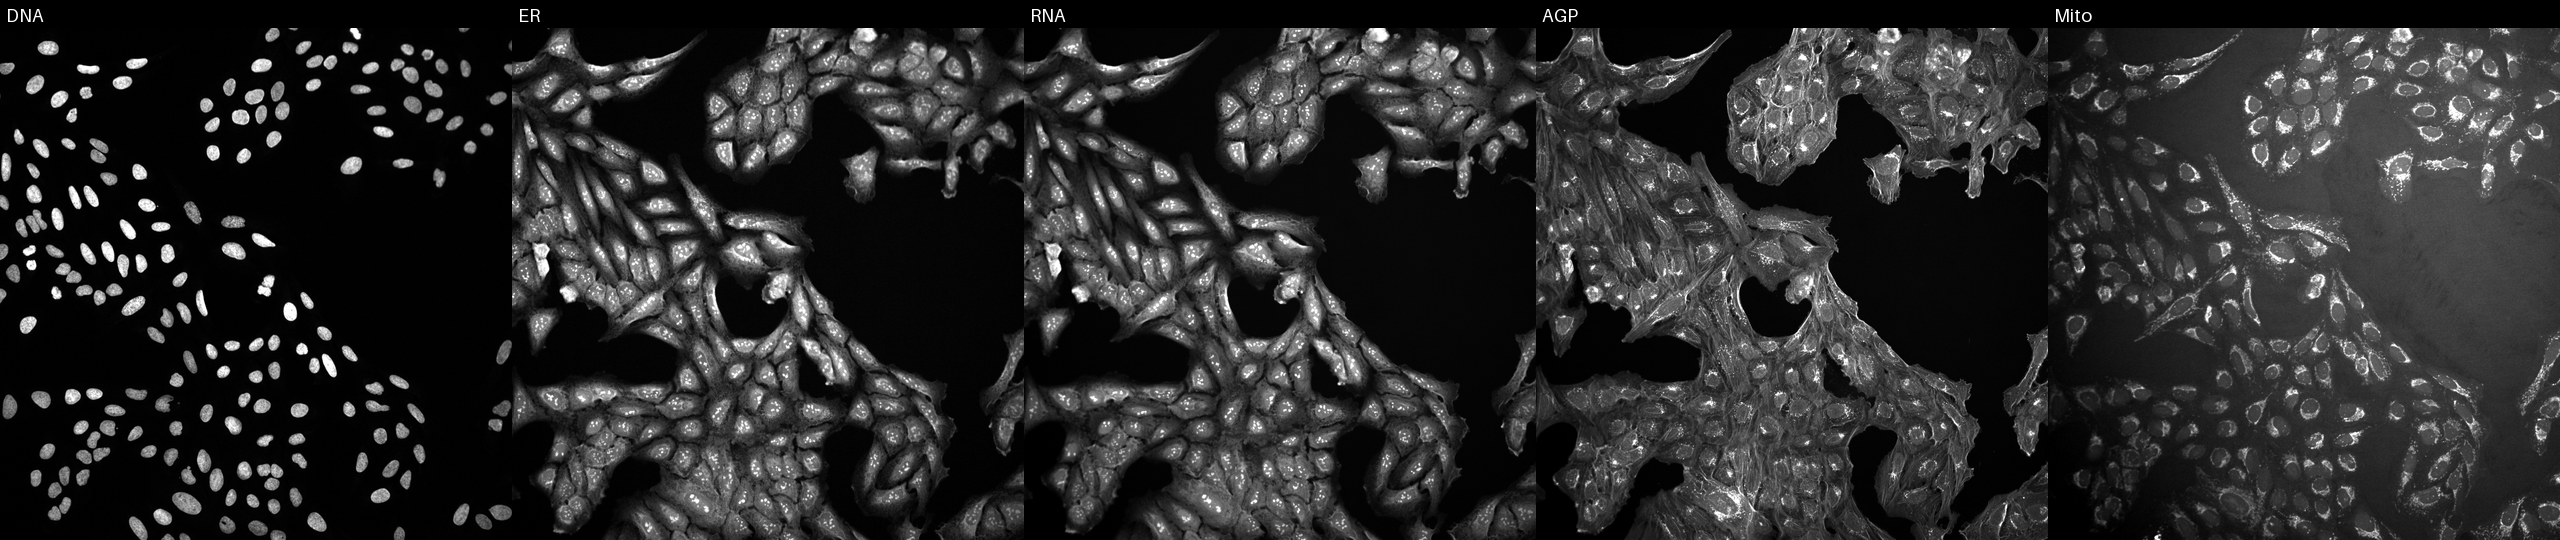
Five-channel Cell Painting image of U2OS cells exposed to a small-molecule compound (InChIKey IXOFAEJXVDXQCQ-UHFFFAOYSA-N) [SMILES: CCc1cc(N2CCC3(CC2)OCCCC3O)nc(N2CCCC2)n1] (JUMP id JCP2022_038003). Channels (left→right): Hoechst 33342, concanavalin A, SYTO 14, phalloidin and WGA, MitoTracker.